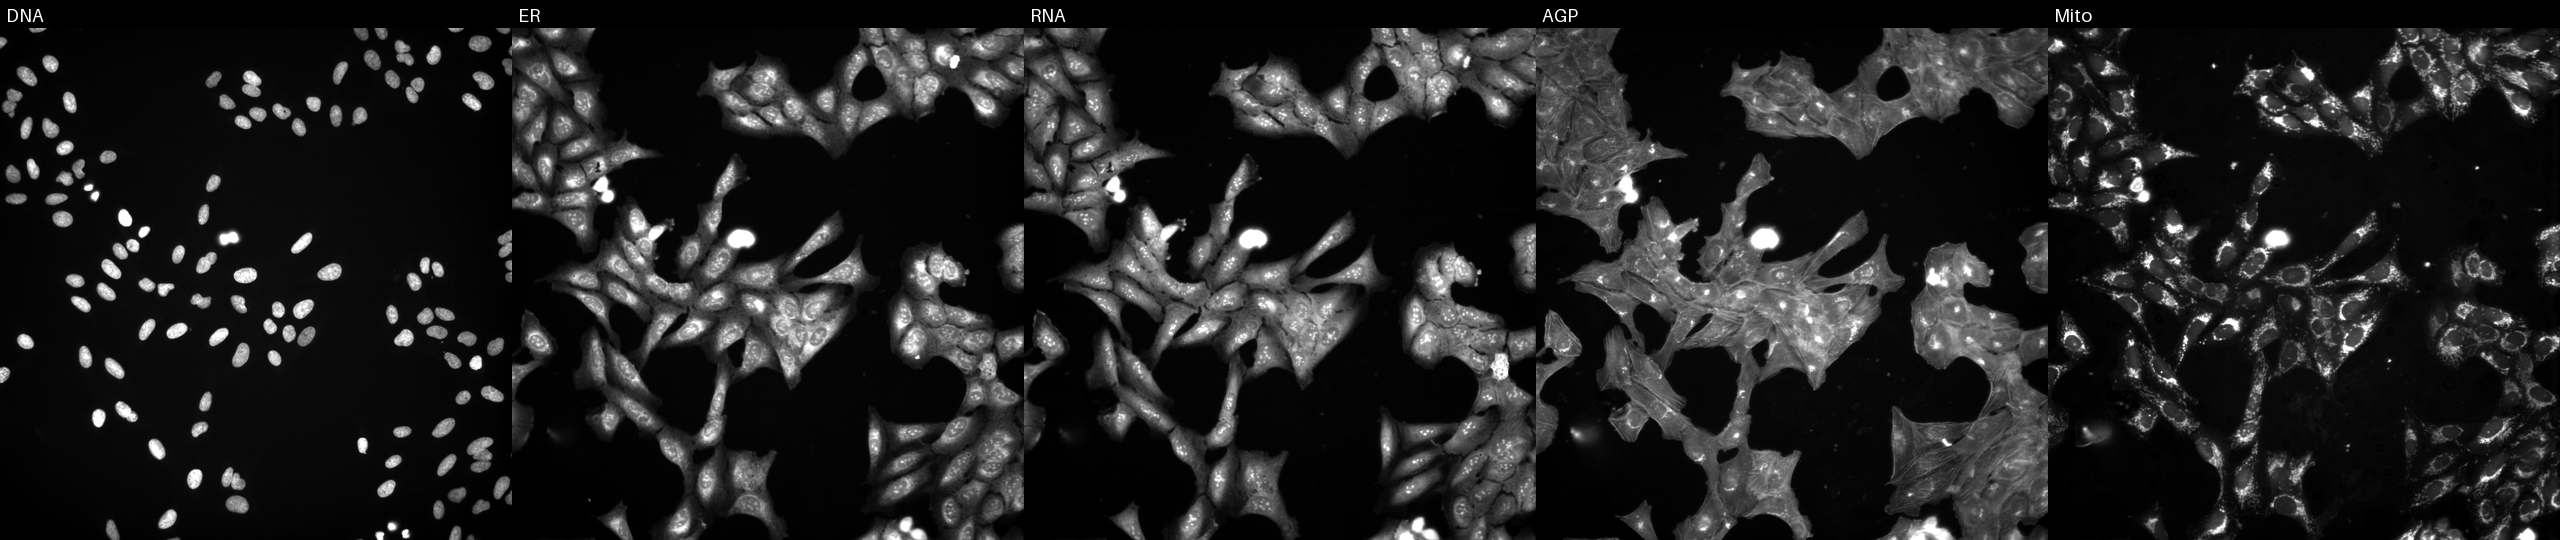
JUMP Cell Painting — TARGET2 plate. U2OS cells exposed to DMSO alone as a negative control. Channels (left→right): DNA, ER, RNA, AGP, and Mito.